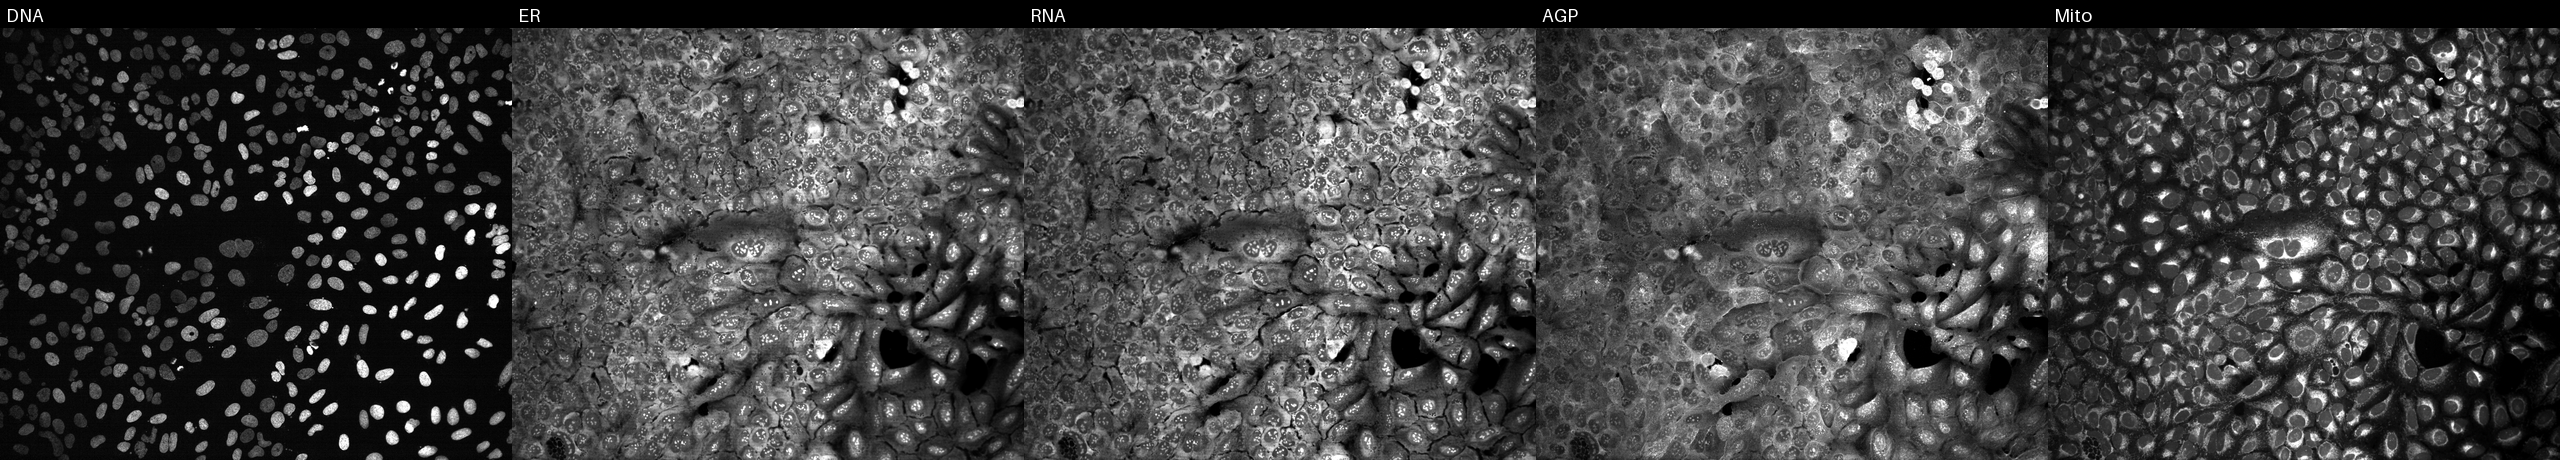
From left to right: DNA (nuclei); ER (endoplasmic reticulum); RNA (nucleoli and cytoplasmic RNA); AGP (actin cytoskeleton, Golgi, and plasma membrane); Mito (mitochondria). U2OS osteosarcoma cells with PLA2G12A knocked out by CRISPR. Cell Painting assay, JUMP-CP dataset.